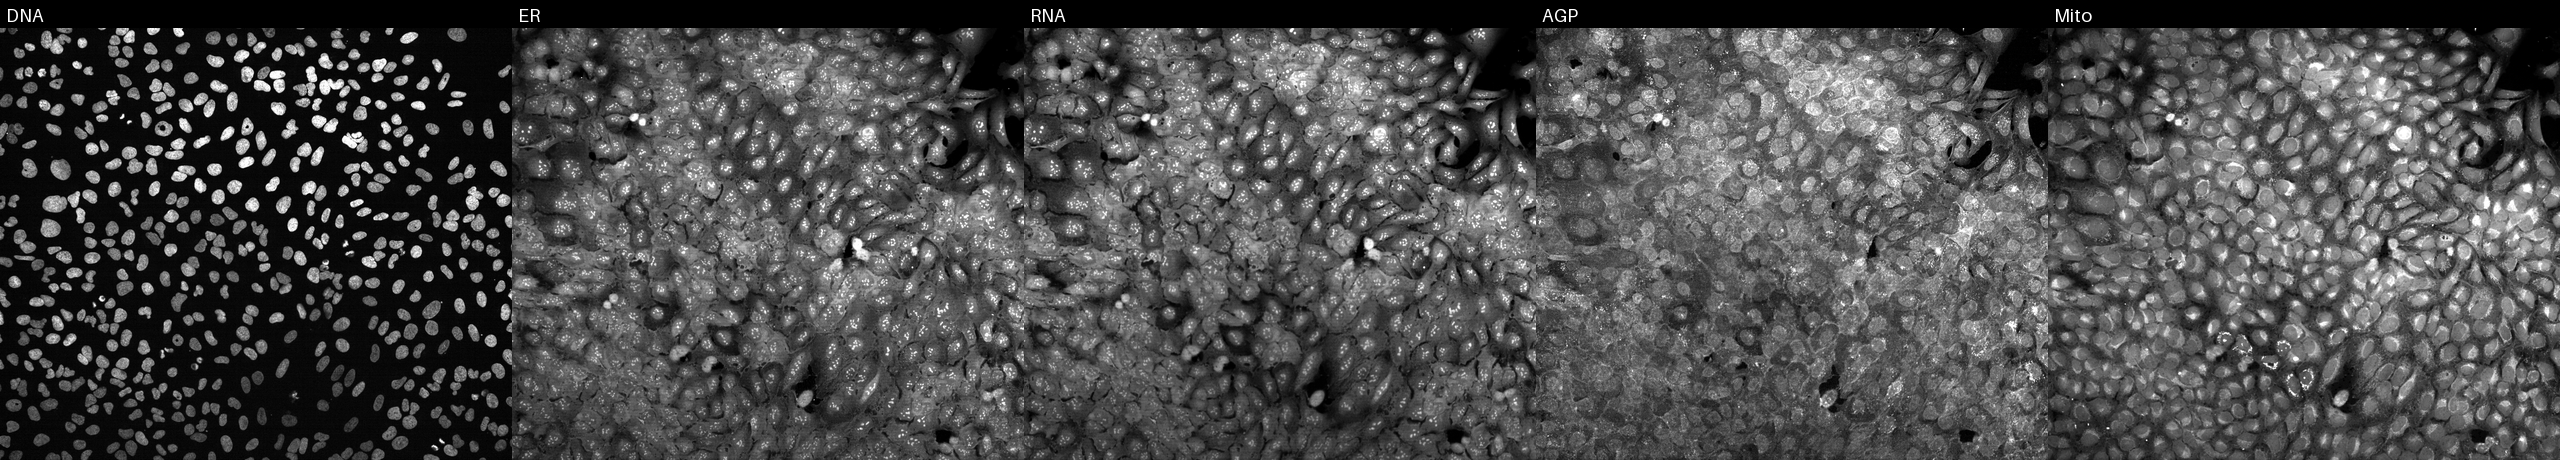
The five panels, left to right, show Hoechst 33342, concanavalin A, SYTO 14, phalloidin and WGA, MitoTracker. U2OS osteosarcoma cells with no CRISPR guide (negative control) (JUMP id JCP2022_800001). Cell Painting assay, JUMP-CP dataset.